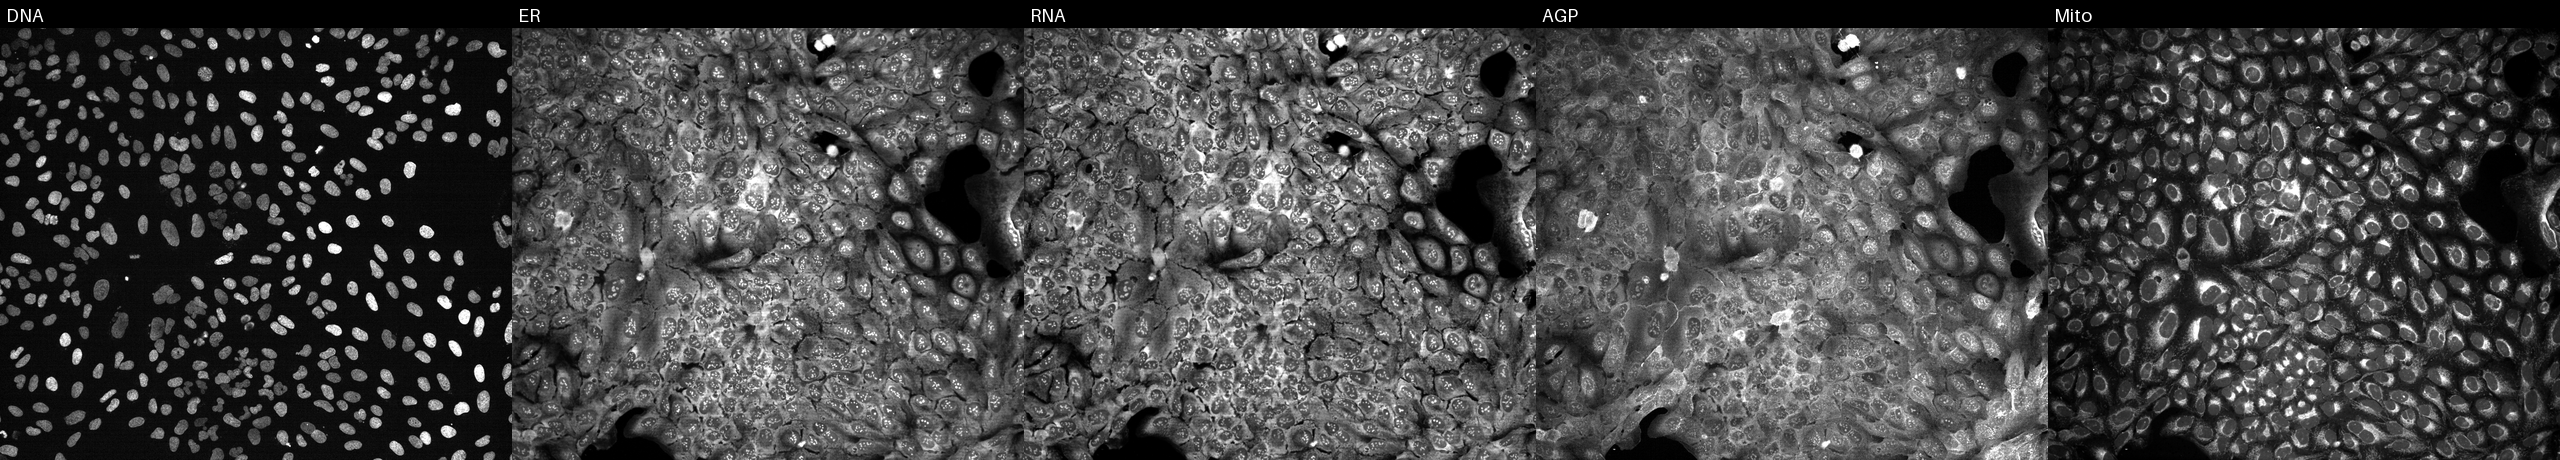
Five-channel Cell Painting image of U2OS cells CRISPR-edited to disrupt IFT27. Panels show, left to right, DNA (nuclei); ER (endoplasmic reticulum); RNA (nucleoli and cytoplasmic RNA); AGP (actin cytoskeleton, Golgi, and plasma membrane); Mito (mitochondria).